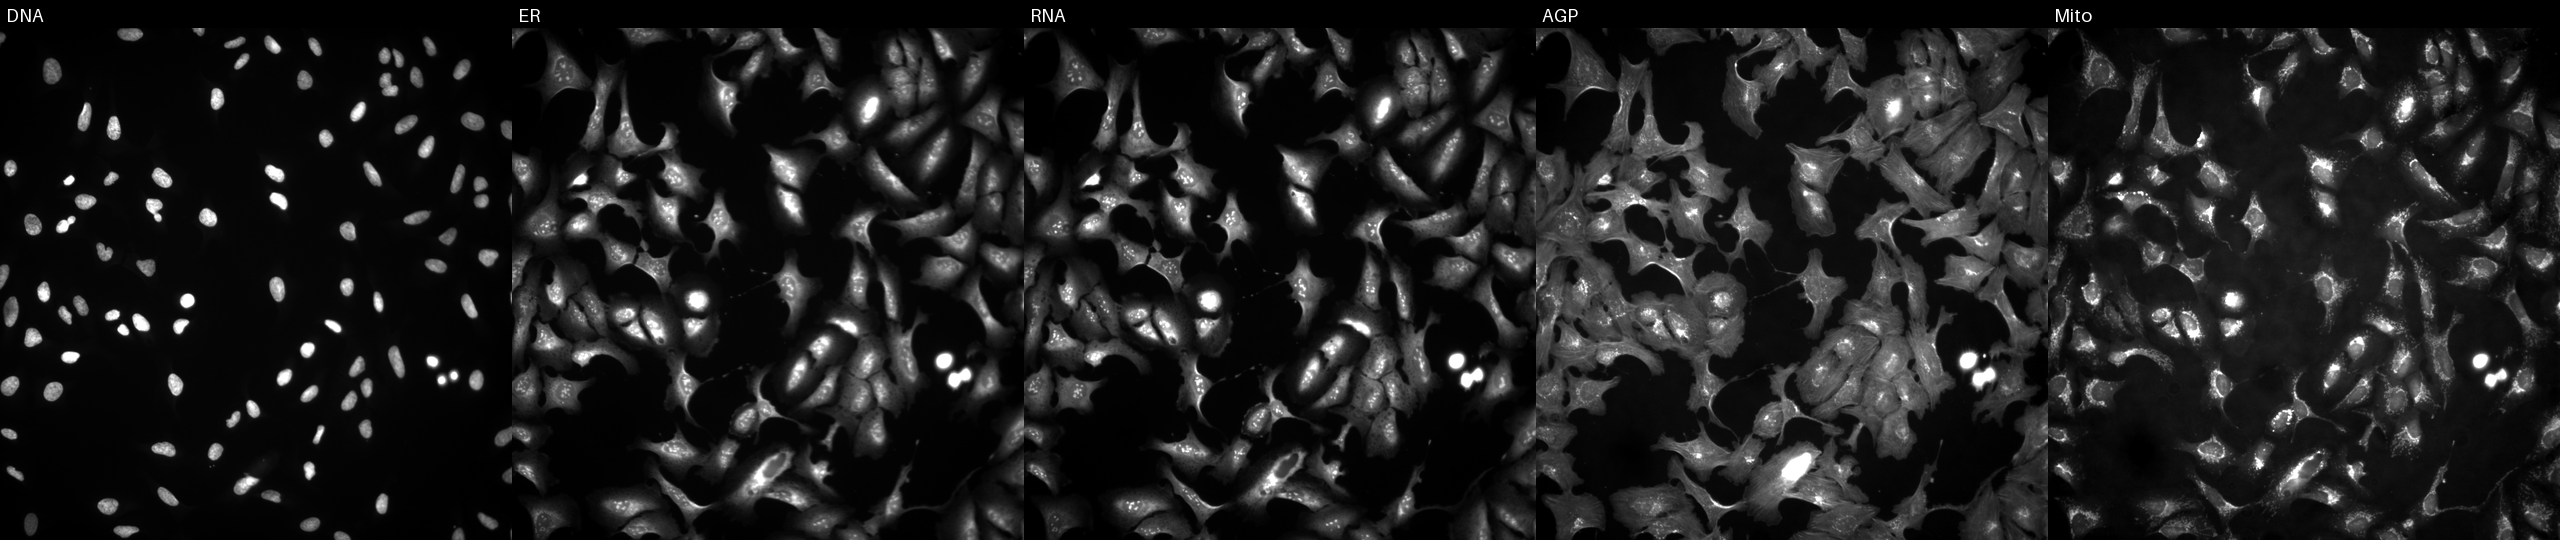
The five panels, left to right, show DNA (nuclei); ER (endoplasmic reticulum); RNA (nucleoli and cytoplasmic RNA); AGP (actin cytoskeleton, Golgi, and plasma membrane); Mito (mitochondria). U2OS osteosarcoma cells transduced with an ORF construct for RTL8B. Cell Painting assay, JUMP-CP dataset. Source 4, plate BR00124784, well L19.